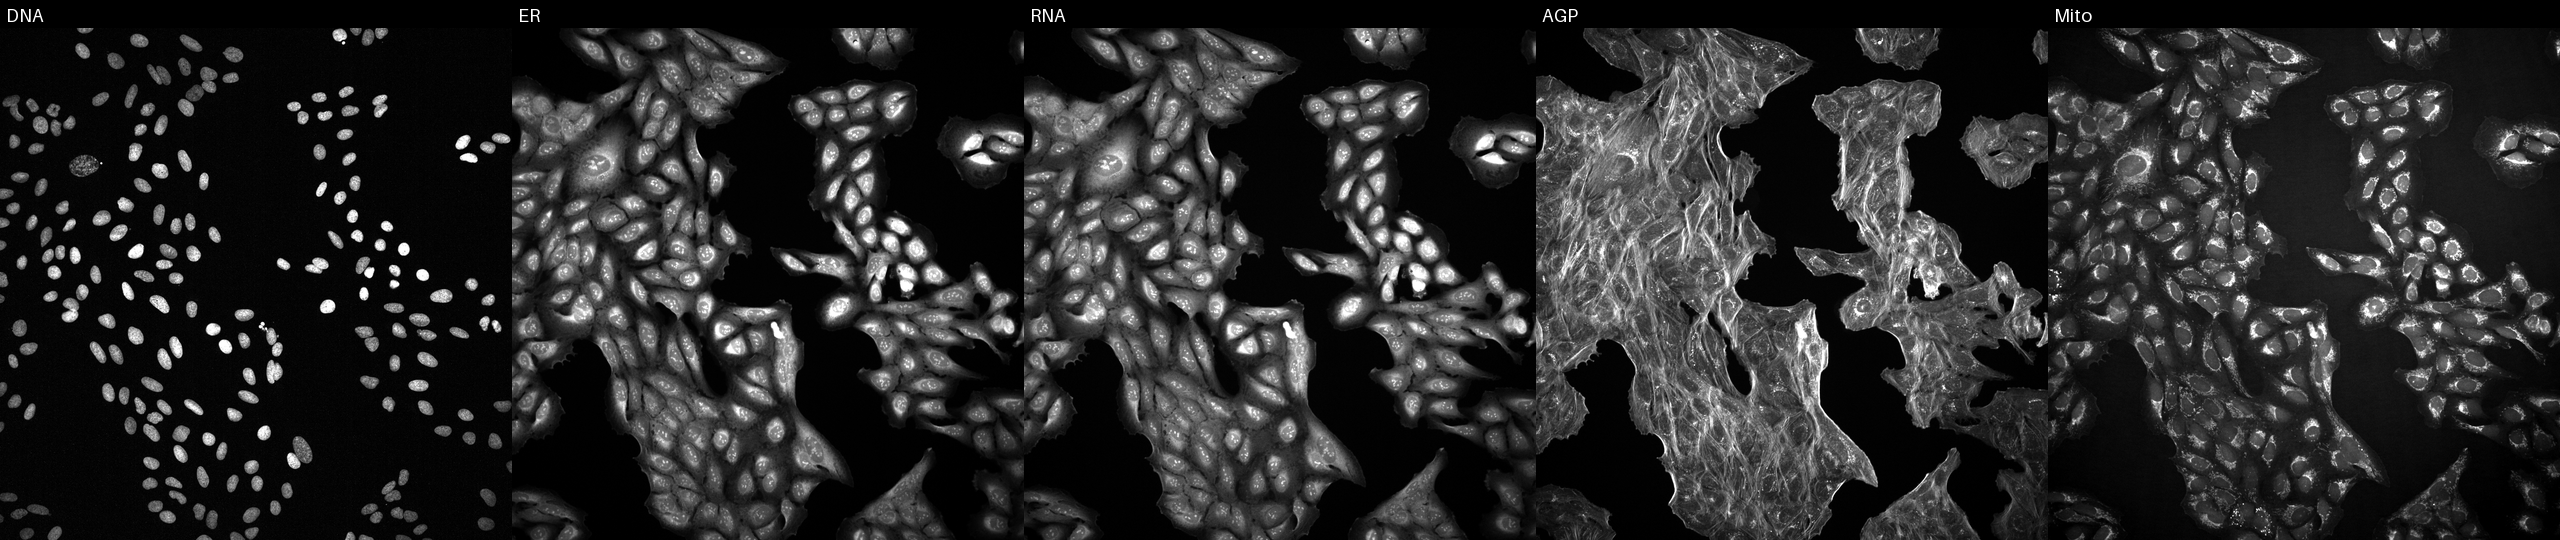
This image strip shows the five Cell Painting channels for a single field of U2OS cells treated with a small-molecule compound [SMILES: Cc1[nH]c(=NC(=O)c2cc3c(C)nn(-c4ccccc4)c3s2)sc1C(=O)Nc1ccccc1]. Channels (left→right): DNA (nuclei); ER (endoplasmic reticulum); RNA (nucleoli and cytoplasmic RNA); AGP (actin cytoskeleton, Golgi, and plasma membrane); Mito (mitochondria). Source 2, plate 1053601756, well G09.